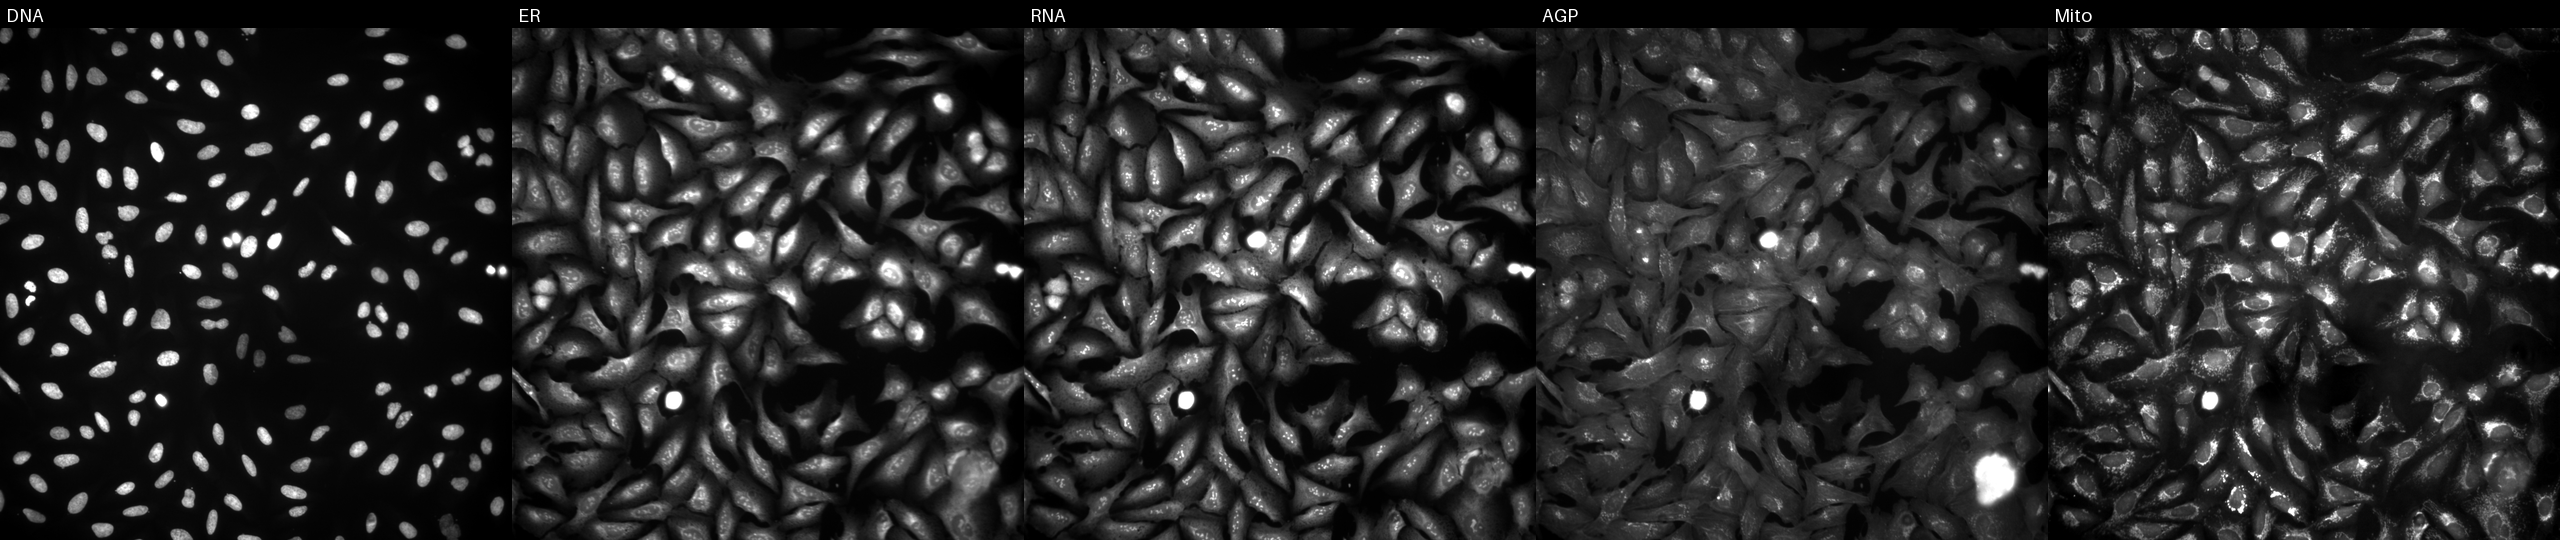
High-content fluorescence microscopy (Cell Painting). Cell line: U2OS. Perturbation: expressing LacZ (ORF negative control) (JUMP id JCP2022_915131). Channels (left→right): Hoechst 33342, concanavalin A, SYTO 14, phalloidin and WGA, MitoTracker. Source 4, plate BR00124790, well I17.